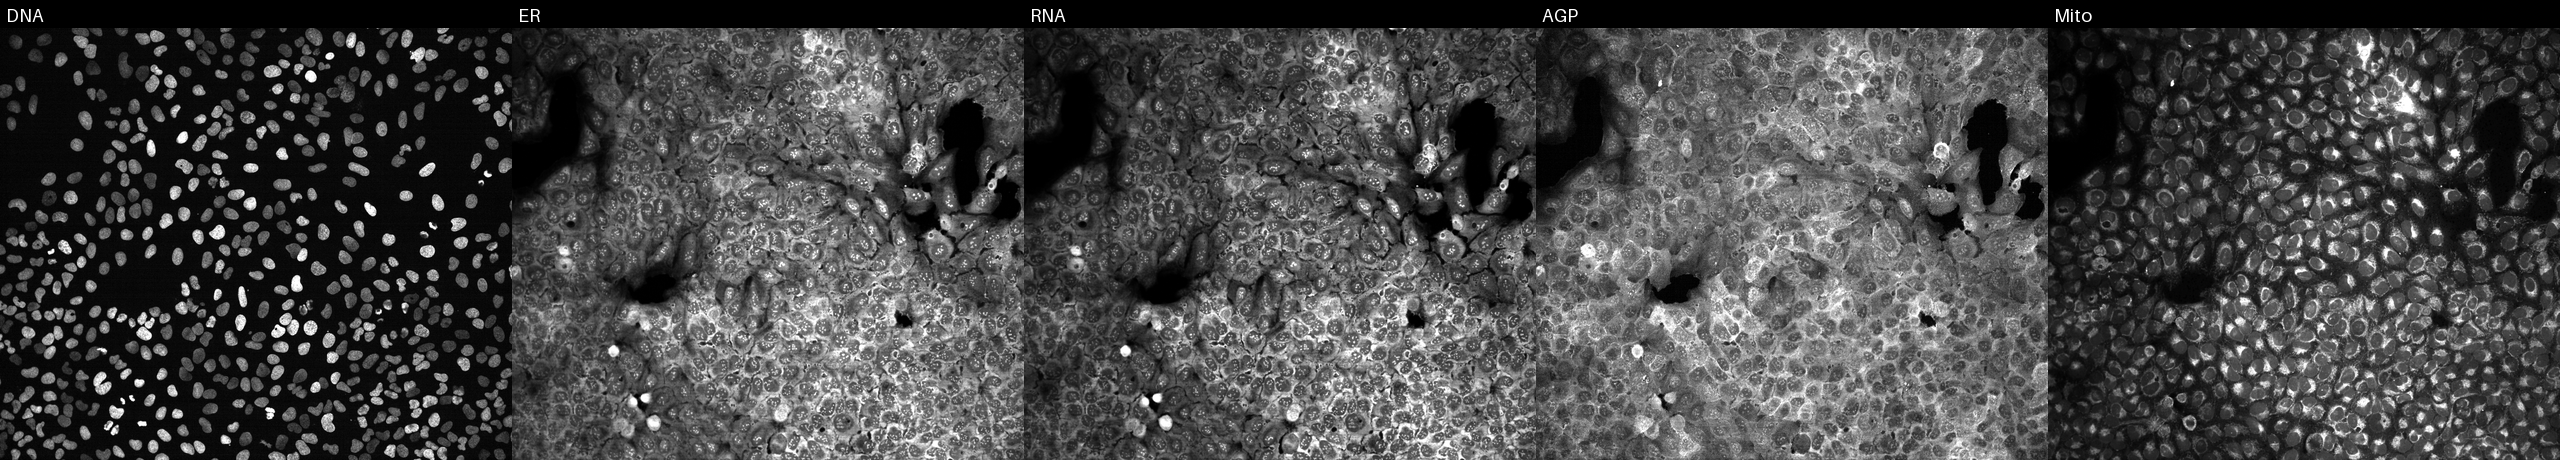
From left to right: Hoechst 33342, concanavalin A, SYTO 14, phalloidin and WGA, MitoTracker. U2OS osteosarcoma cells exposed to DMSO alone as a negative control. Cell Painting assay, JUMP-CP dataset.